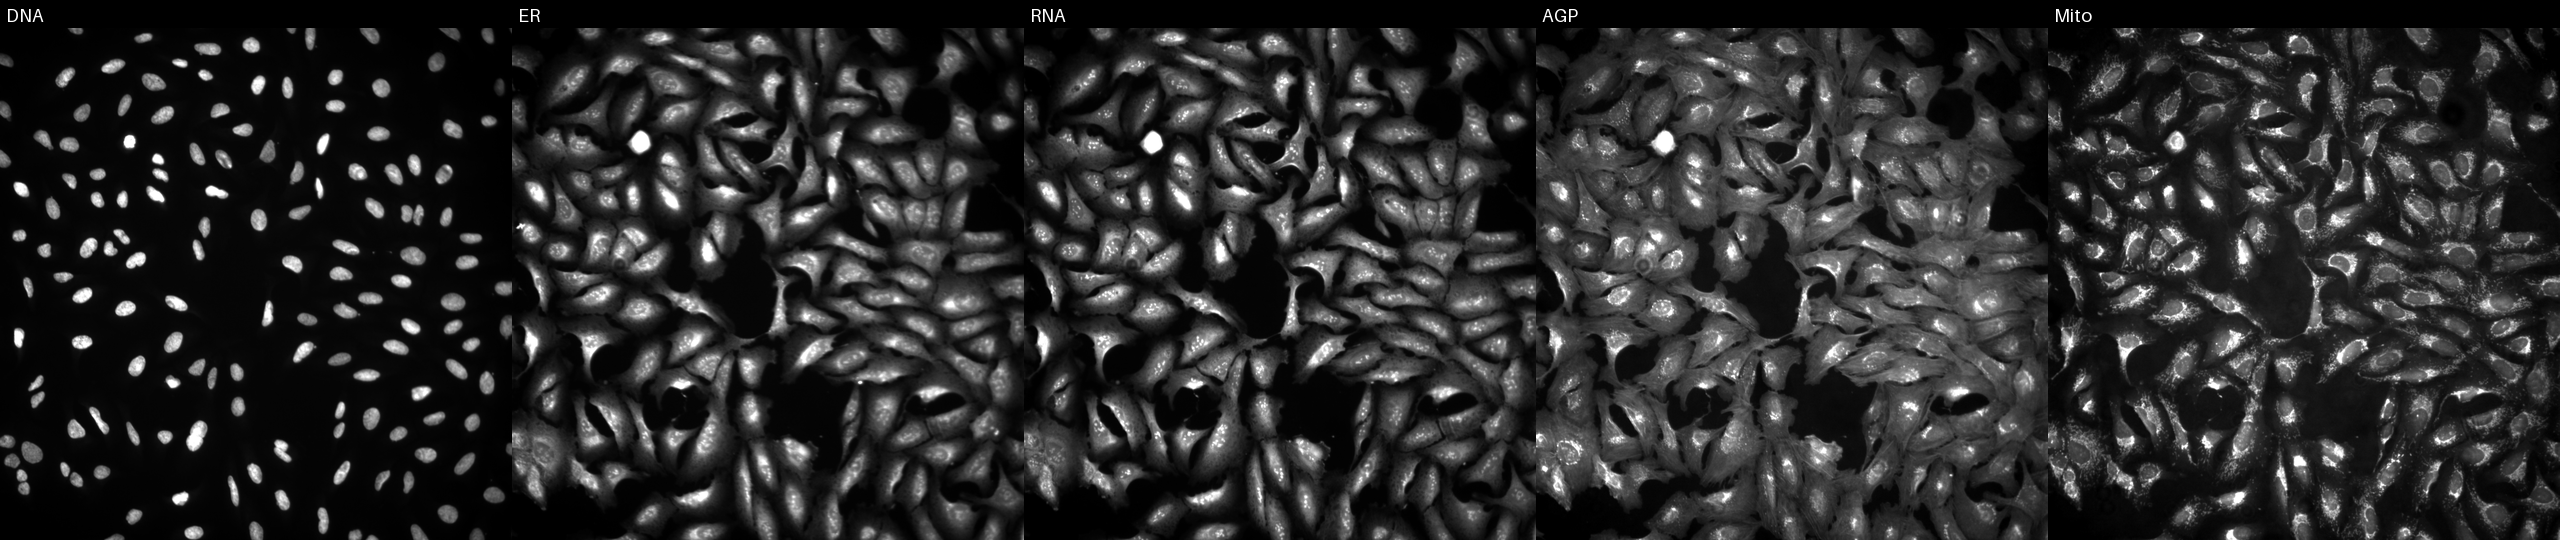
U2OS cells, Cell Painting assay, transduced with an ORF construct for TPRA1. From left to right: DNA (nuclei); ER (endoplasmic reticulum); RNA (nucleoli and cytoplasmic RNA); AGP (actin cytoskeleton, Golgi, and plasma membrane); Mito (mitochondria). Each panel is percentile-stretched 16-bit fluorescence.